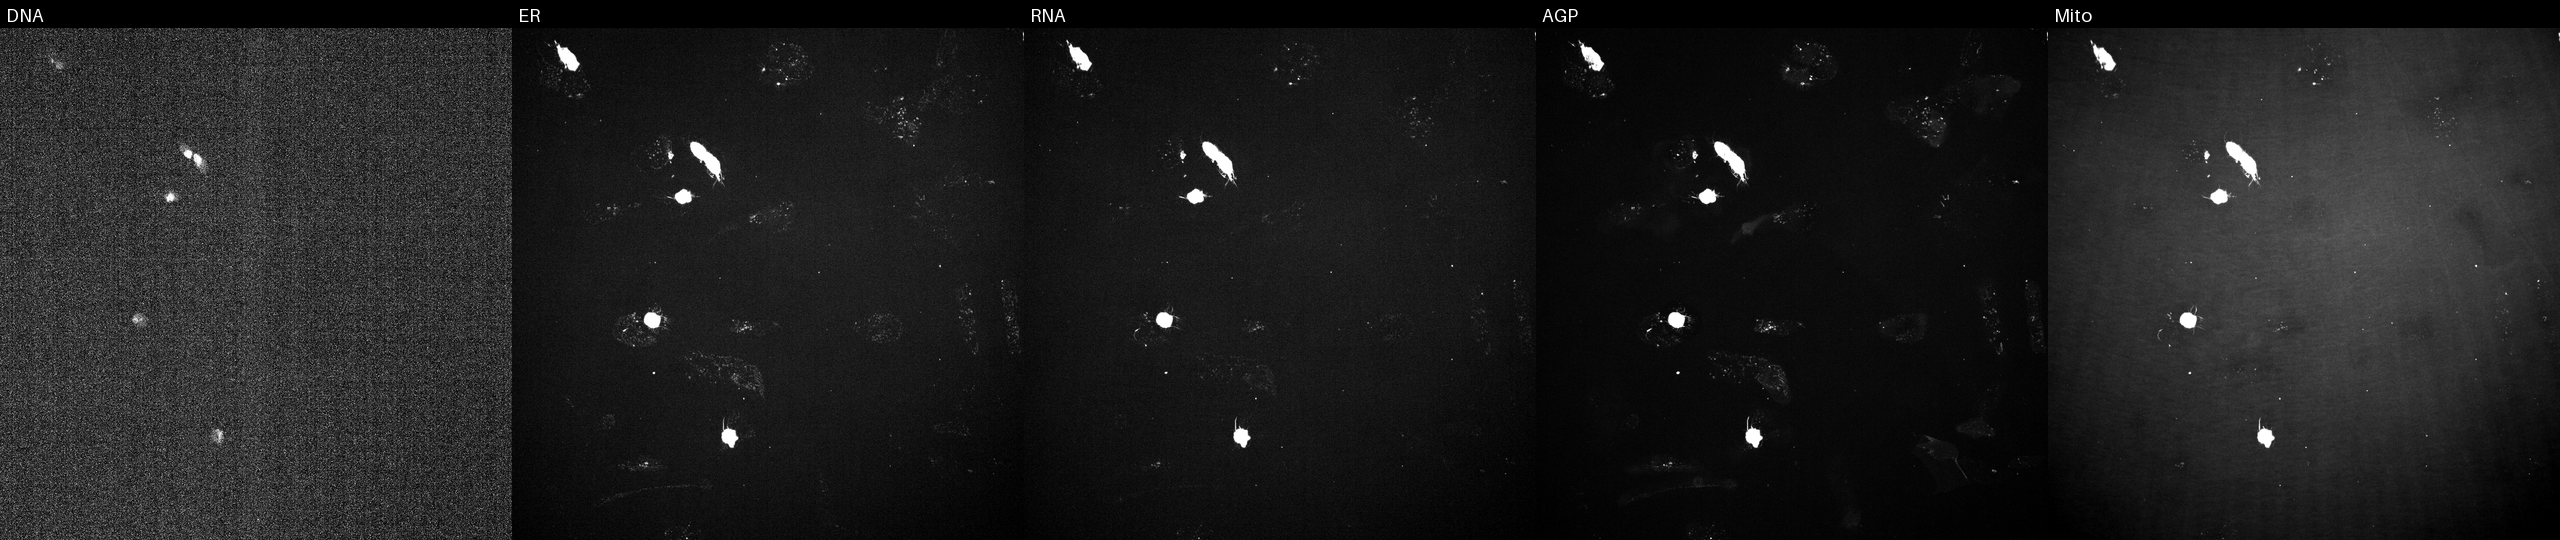
Five-channel Cell Painting image of U2OS cells with an unidentified perturbation (not annotated in JUMP metadata). Panels show, left to right, Hoechst 33342, concanavalin A, SYTO 14, phalloidin and WGA, MitoTracker.